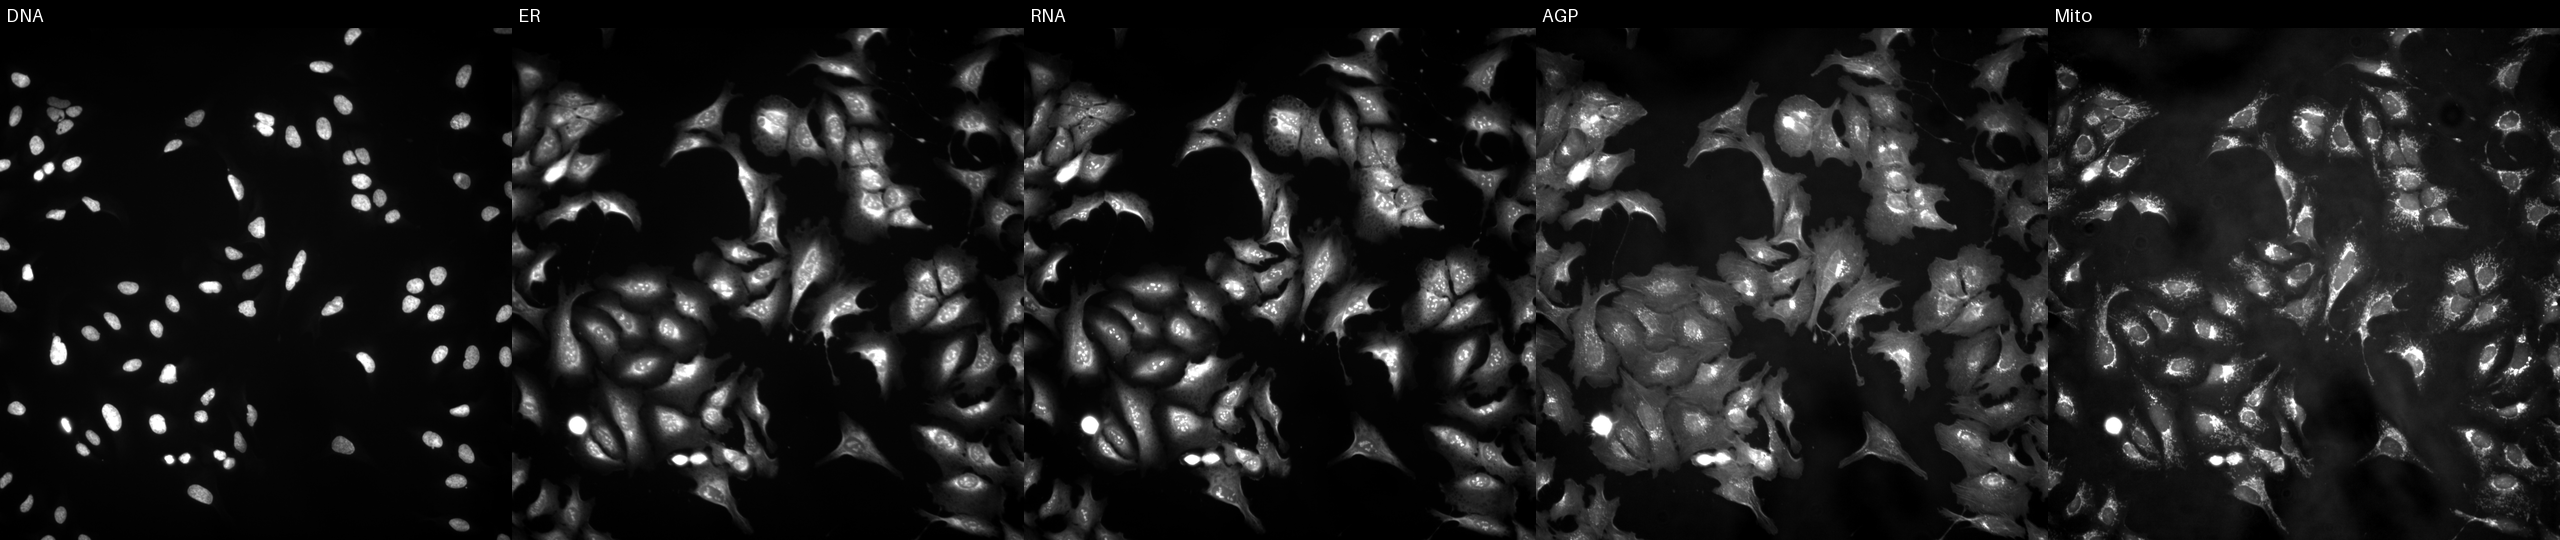
Five-channel Cell Painting image of U2OS cells with PPIL3 overexpressed (ORF) (JUMP id JCP2022_907811). Channels (left→right): Hoechst 33342, concanavalin A, SYTO 14, phalloidin and WGA, MitoTracker. Source 4, plate BR00121543, well F08.